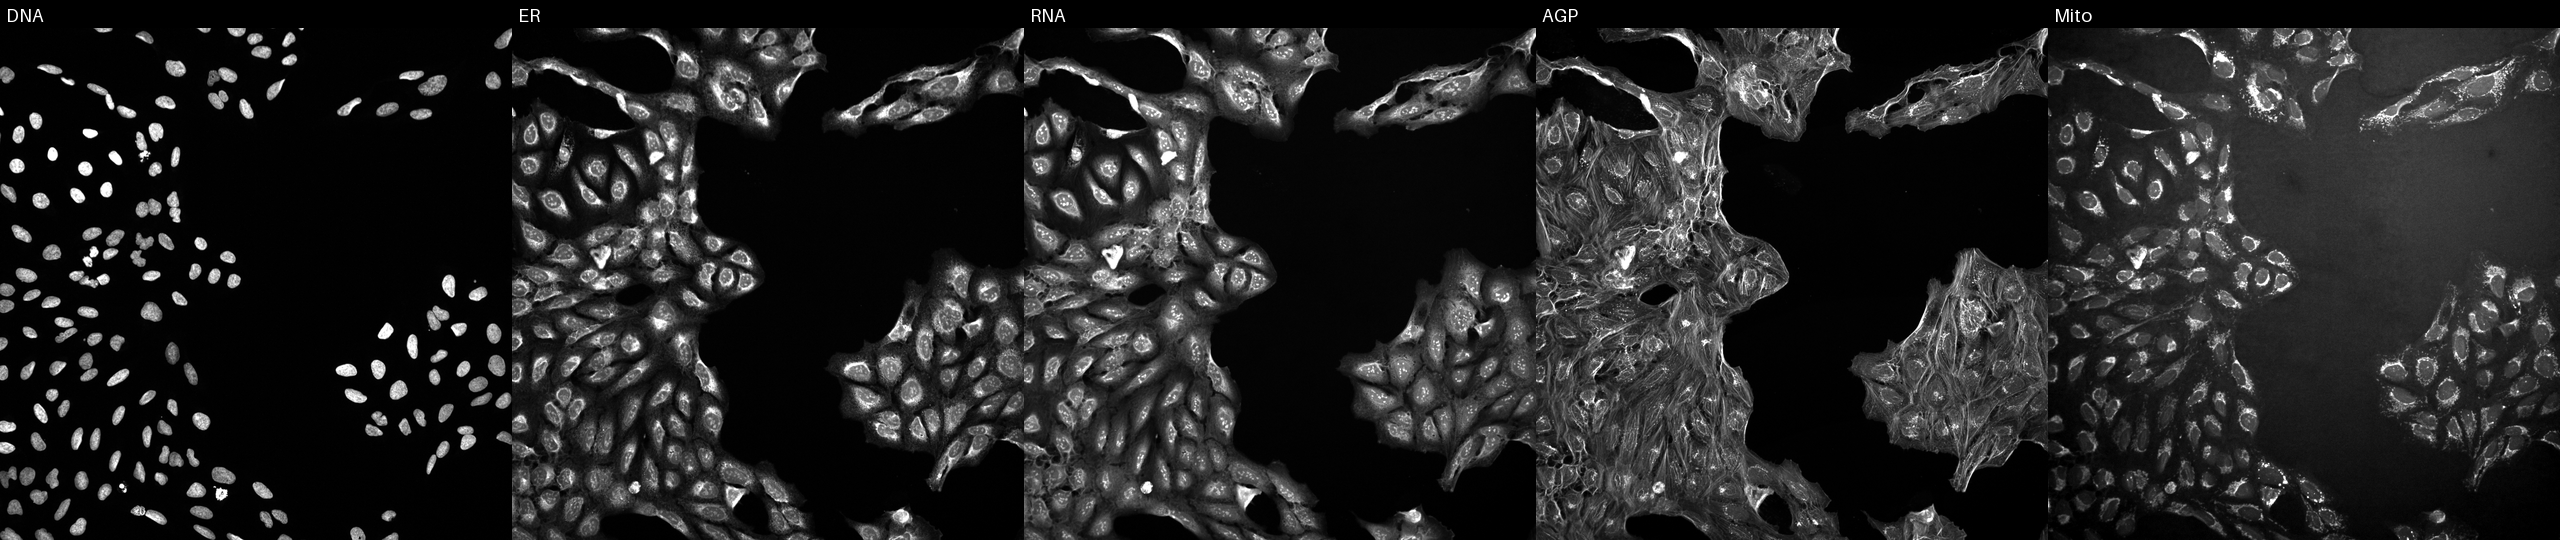
JUMP Cell Painting — COMPOUND plate. U2OS cells in an empty control well (no perturbation) (JUMP id JCP2022_999999). Panels show, left to right, DNA, ER, RNA, AGP, and Mito.